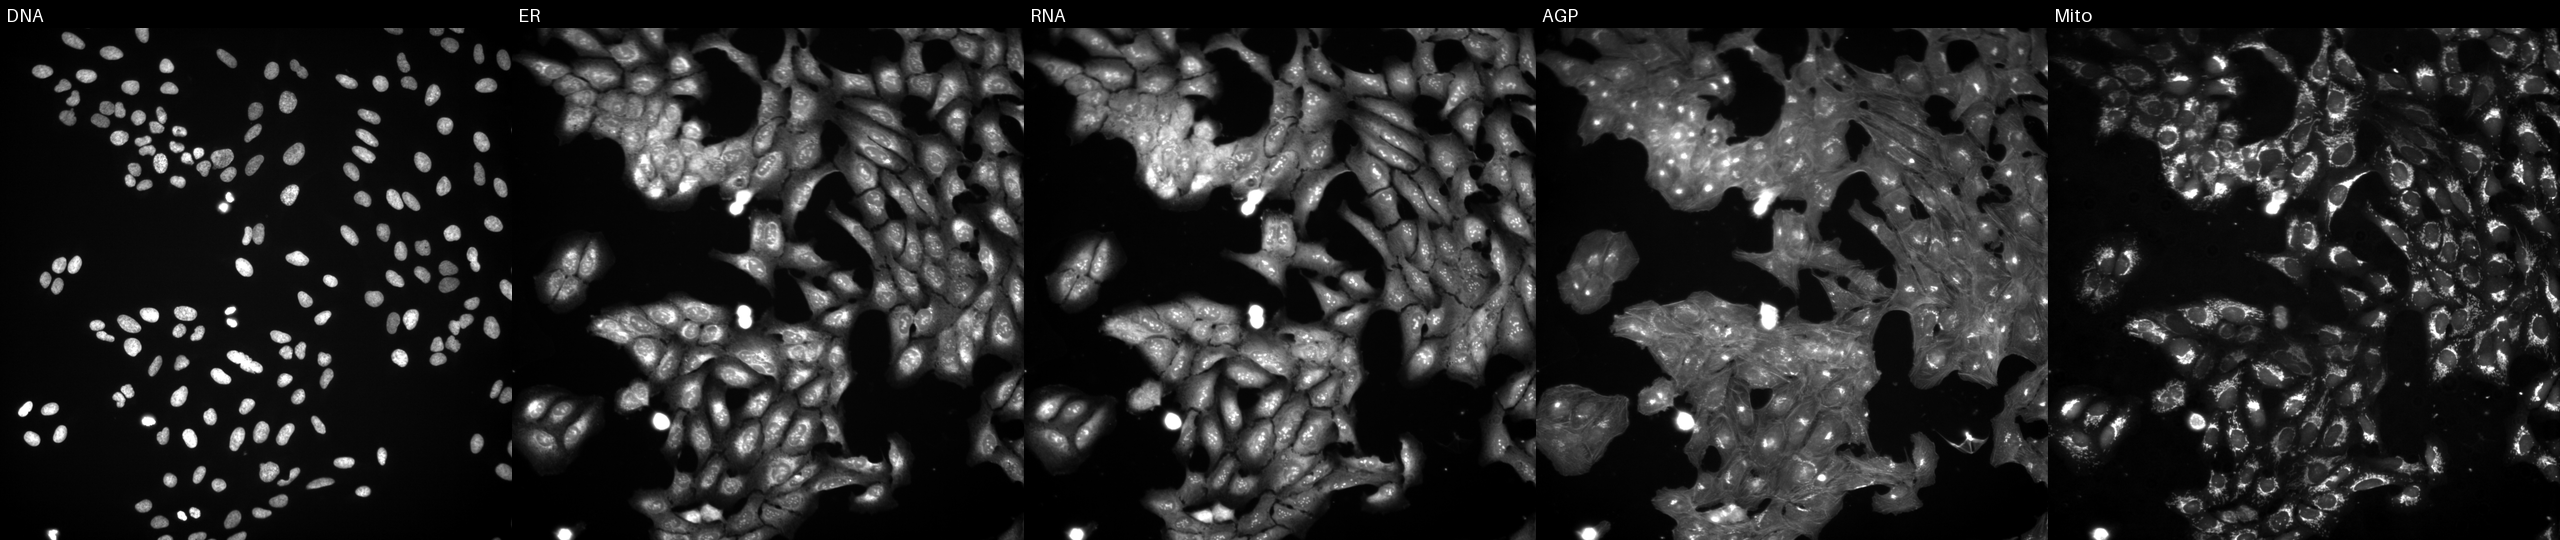
JUMP Cell Painting — COMPOUND plate. U2OS cells exposed to a small-molecule compound (InChIKey GJAOBNFUBCBDCZ-UHFFFAOYSA-N). From left to right: DNA, ER, RNA, AGP, and Mito.